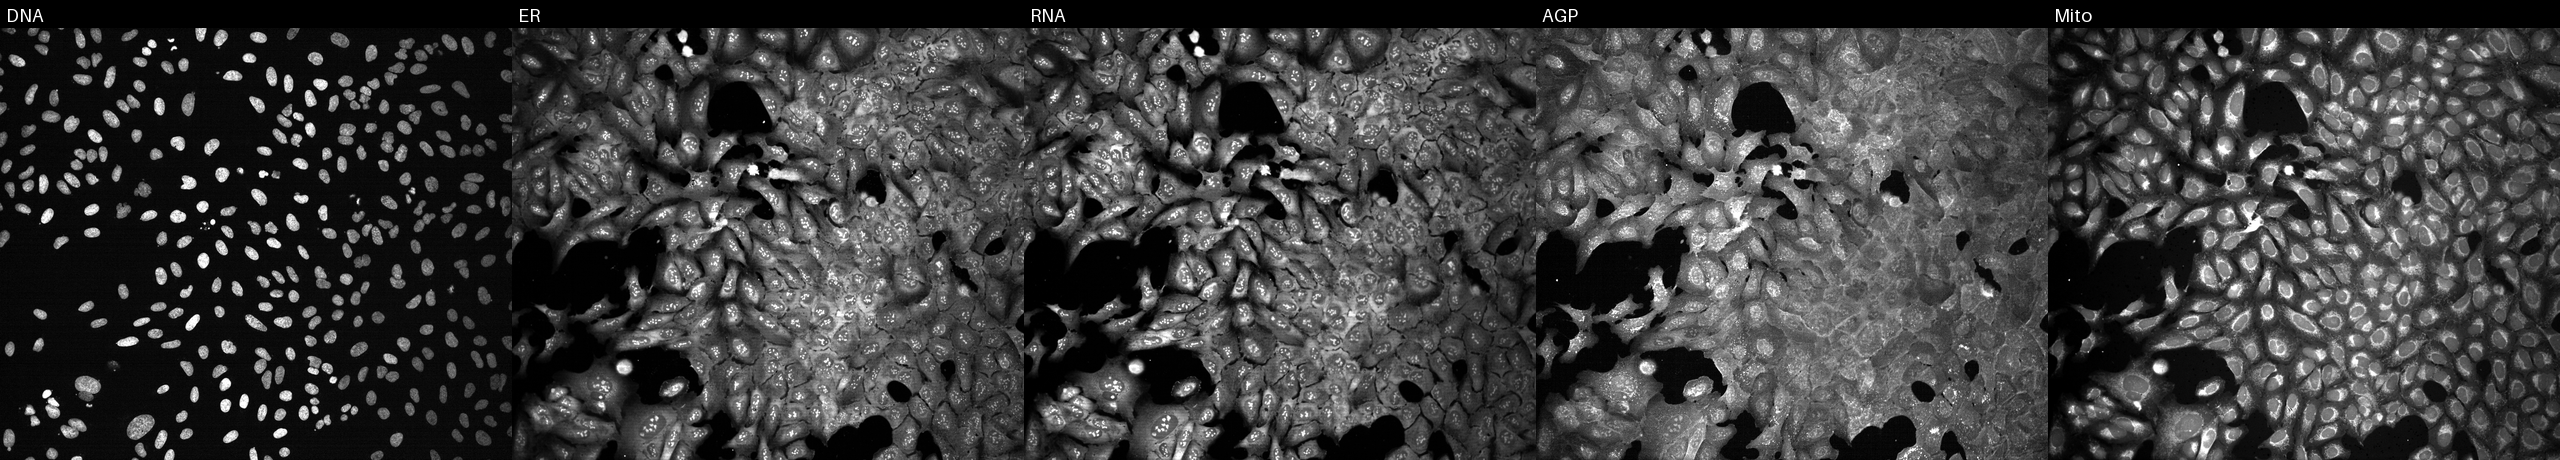
High-content fluorescence microscopy (Cell Painting). Cell line: U2OS. Perturbation: following CRISPR knockout of DHRS4. Panels show, left to right, DNA (nuclei); ER (endoplasmic reticulum); RNA (nucleoli and cytoplasmic RNA); AGP (actin cytoskeleton, Golgi, and plasma membrane); Mito (mitochondria).